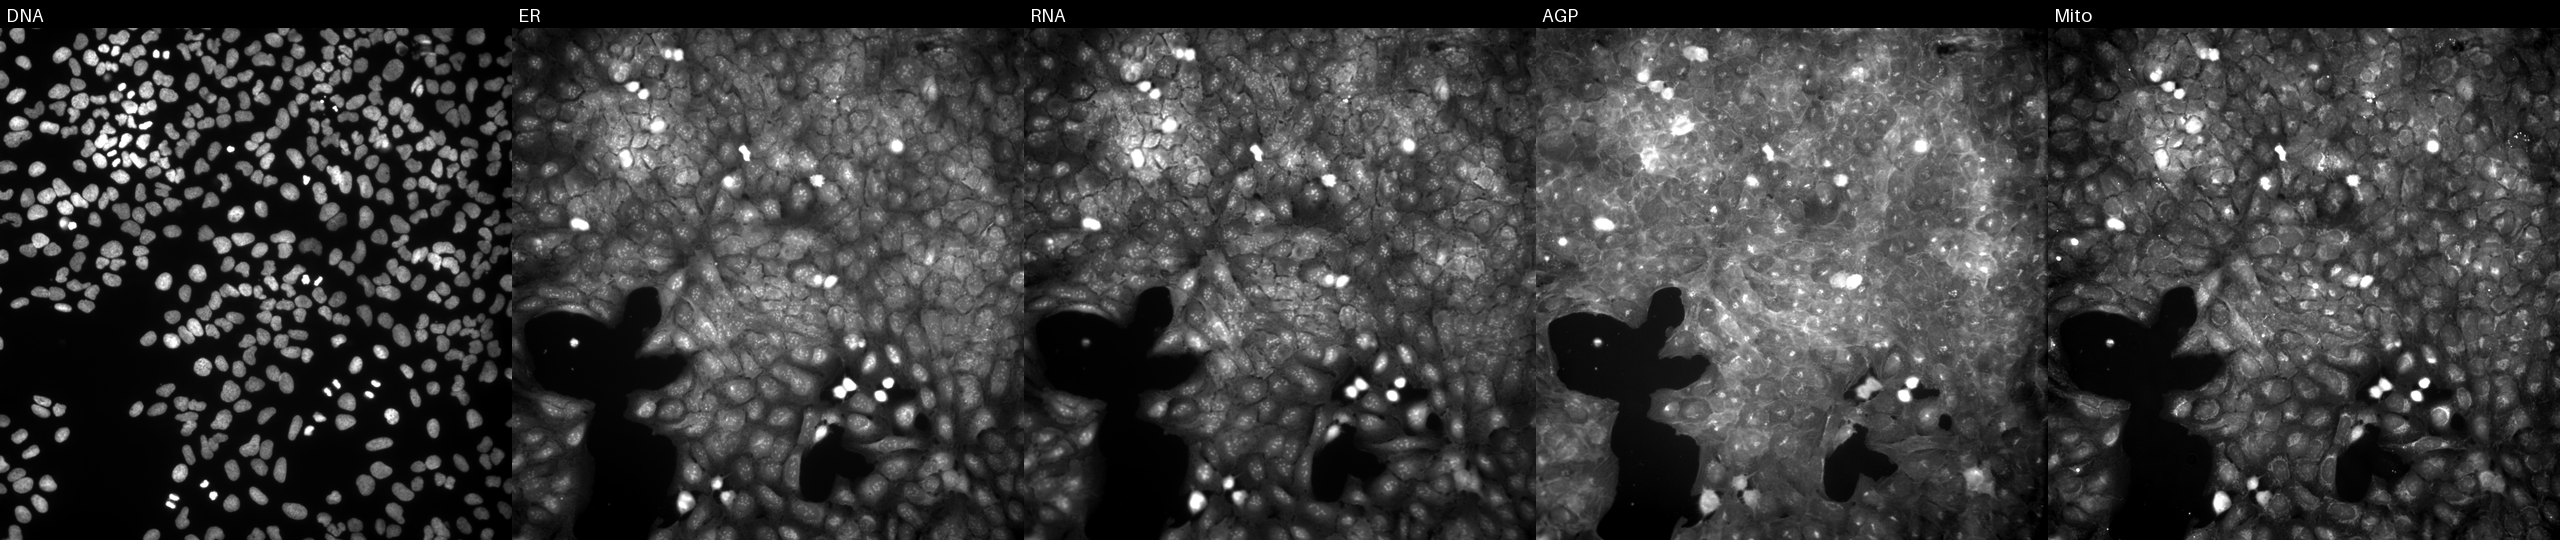
High-content fluorescence microscopy (Cell Painting). Cell line: U2OS. Perturbation: exposed to DMSO alone as a negative control (JUMP id JCP2022_033924). The five panels, left to right, show Hoechst 33342, concanavalin A, SYTO 14, phalloidin and WGA, MitoTracker. Source 9, plate GR00003381, well P26.